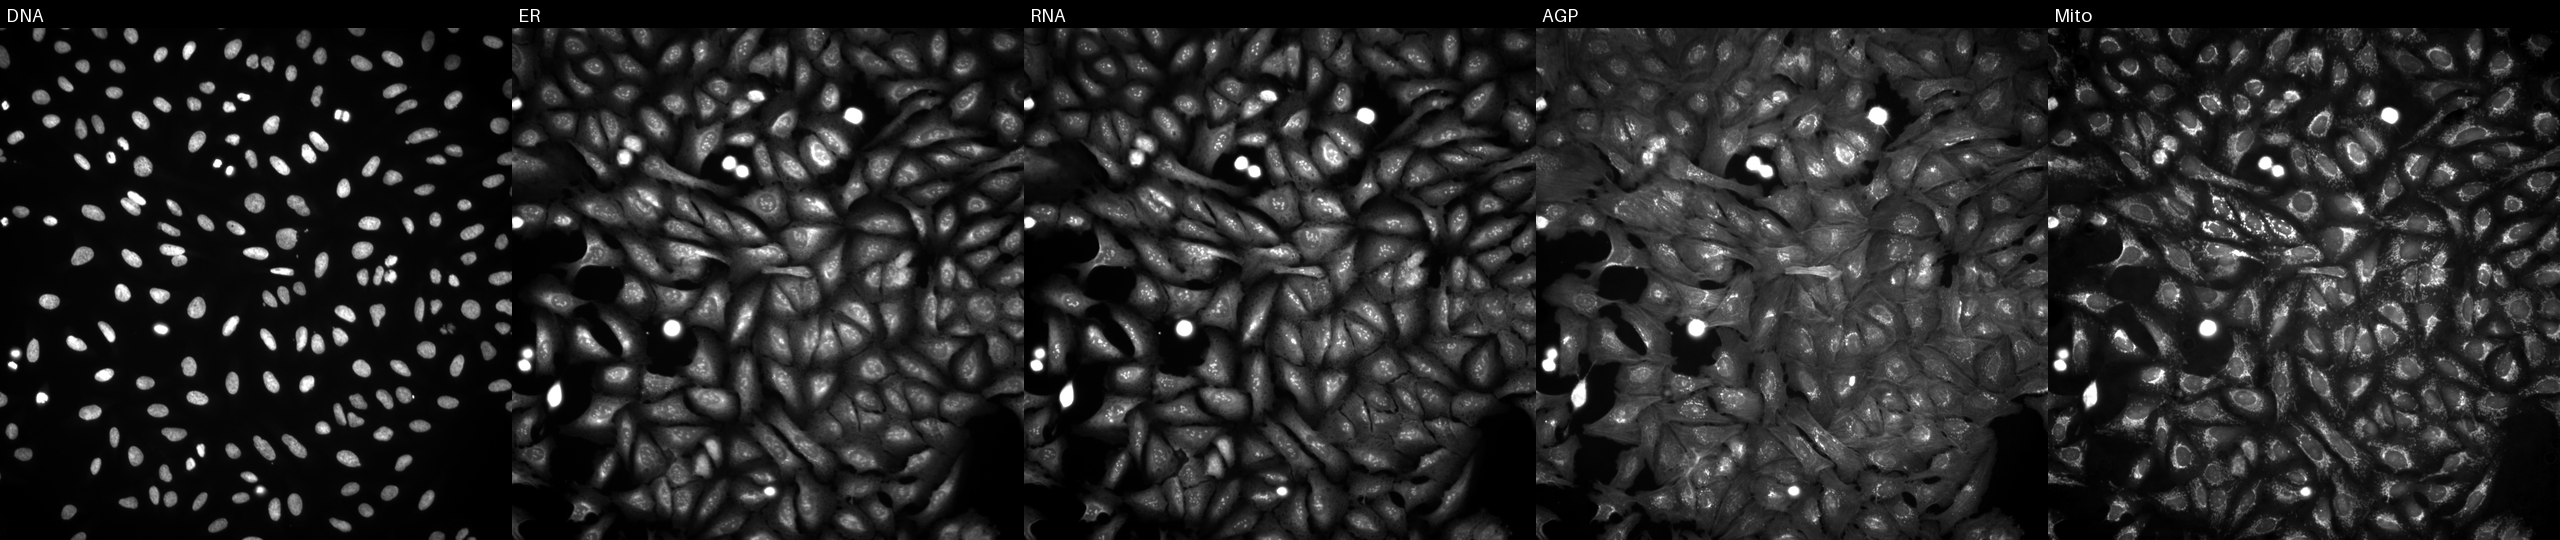
Five-channel Cell Painting image of U2OS cells expressing LacZ (ORF negative control) (JUMP id JCP2022_915131). The five panels, left to right, show DNA, ER, RNA, AGP, and Mito.